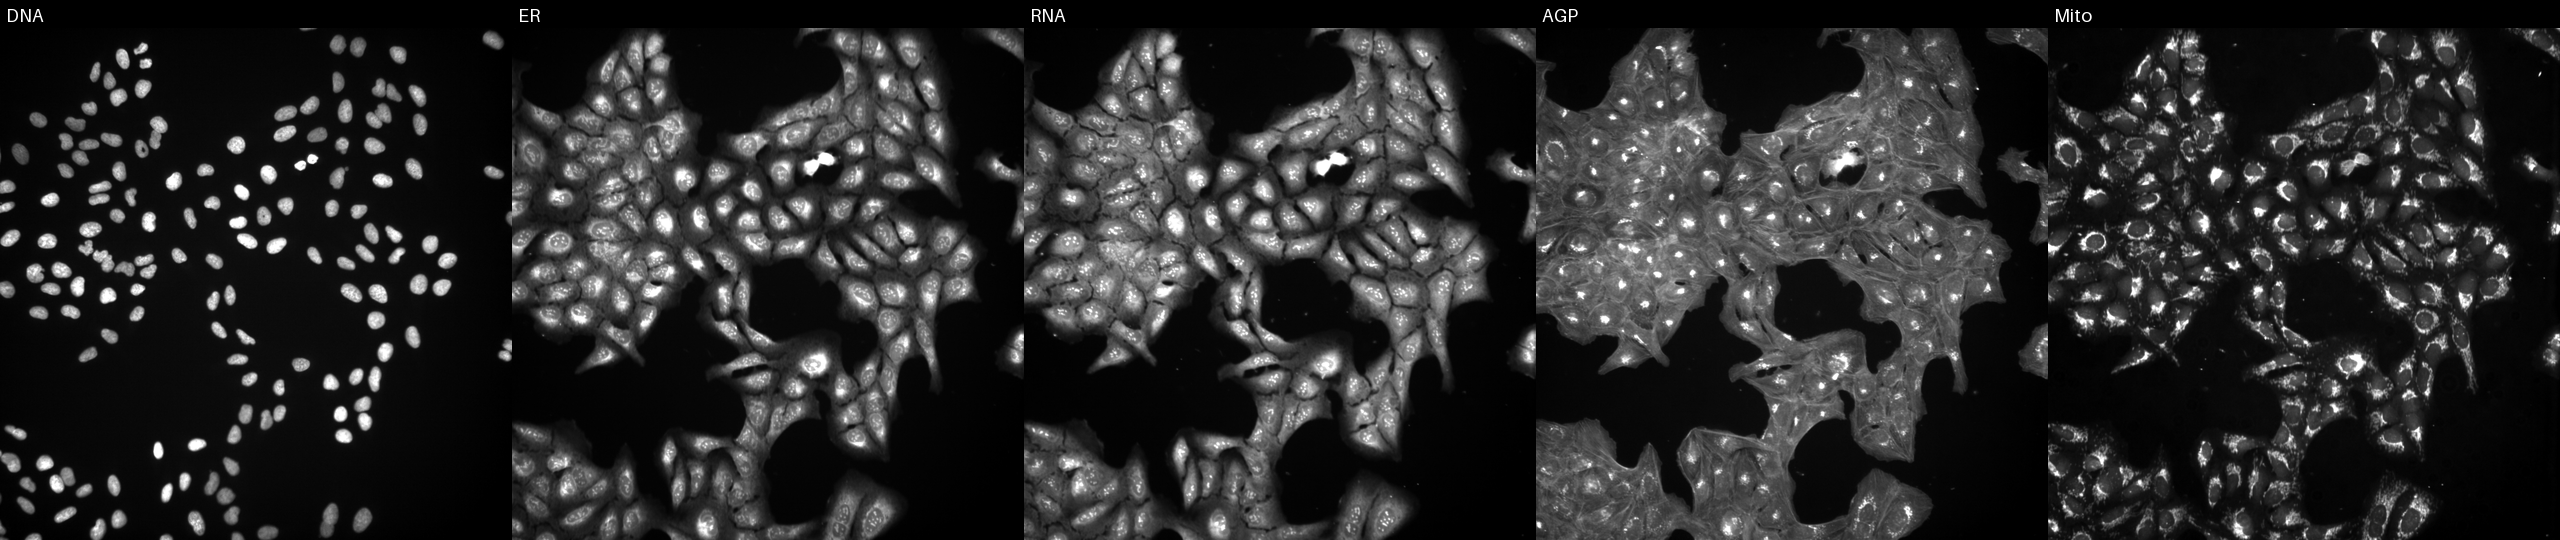
U2OS cells, Cell Painting assay, exposed to a small-molecule compound (JUMP id JCP2022_071733). Channels (left→right): DNA (nuclei); ER (endoplasmic reticulum); RNA (nucleoli and cytoplasmic RNA); AGP (actin cytoskeleton, Golgi, and plasma membrane); Mito (mitochondria). Each panel is percentile-stretched 16-bit fluorescence.